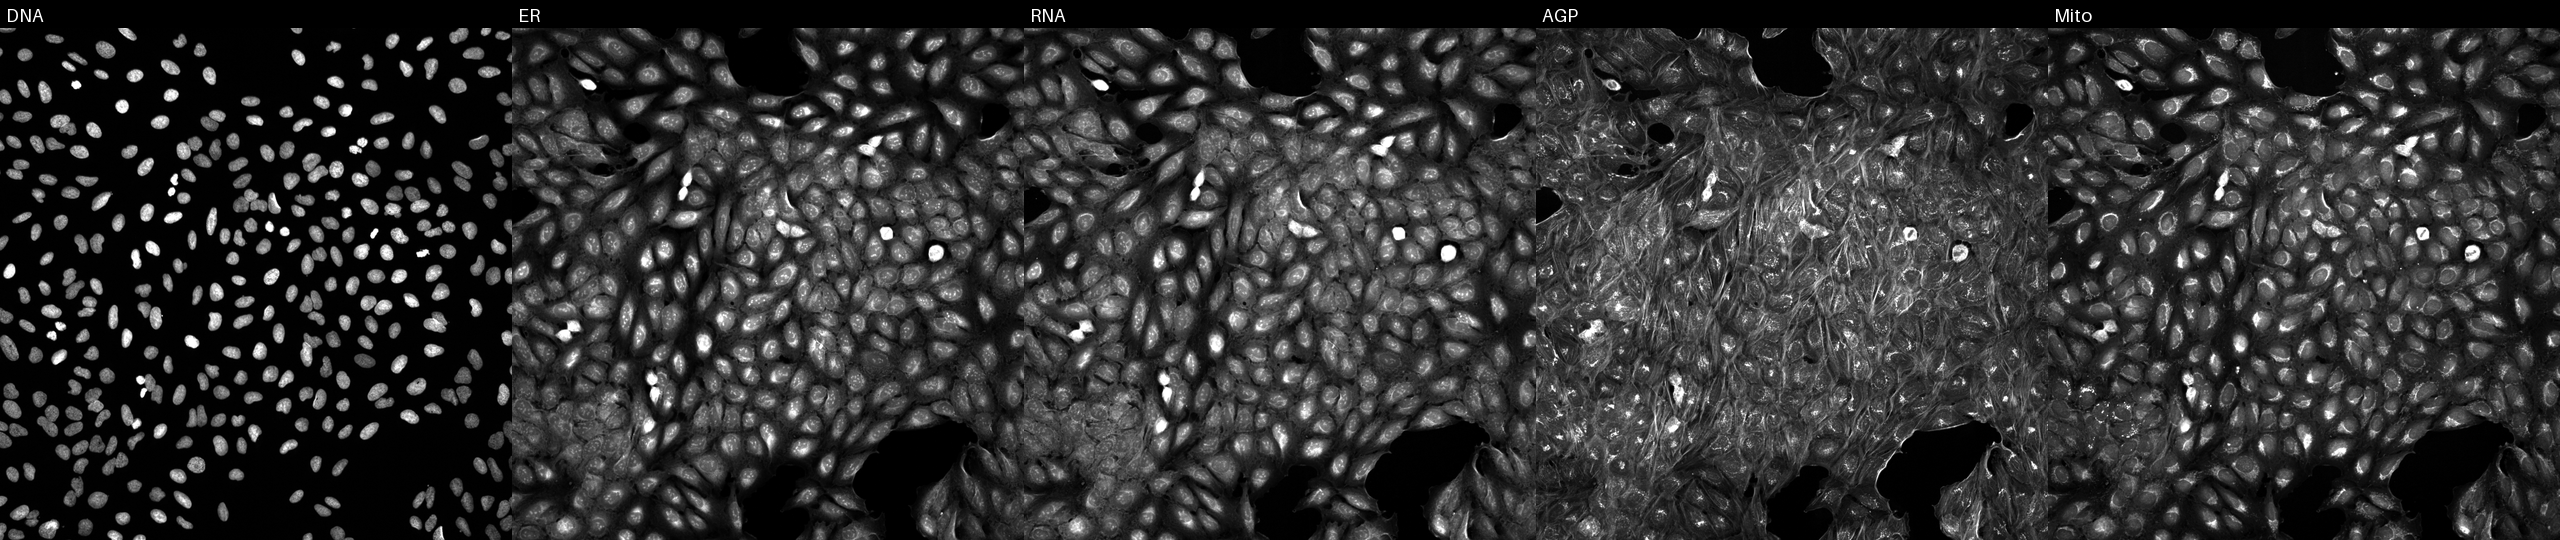
JUMP Cell Painting — COMPOUND plate. U2OS cells perturbed with a small-molecule compound (InChIKey GRCGXTUNOAZEHX-UHFFFAOYSA-N). Channels (left→right): Hoechst 33342, concanavalin A, SYTO 14, phalloidin and WGA, MitoTracker. Source 5, plate APTJUM106, well B15.